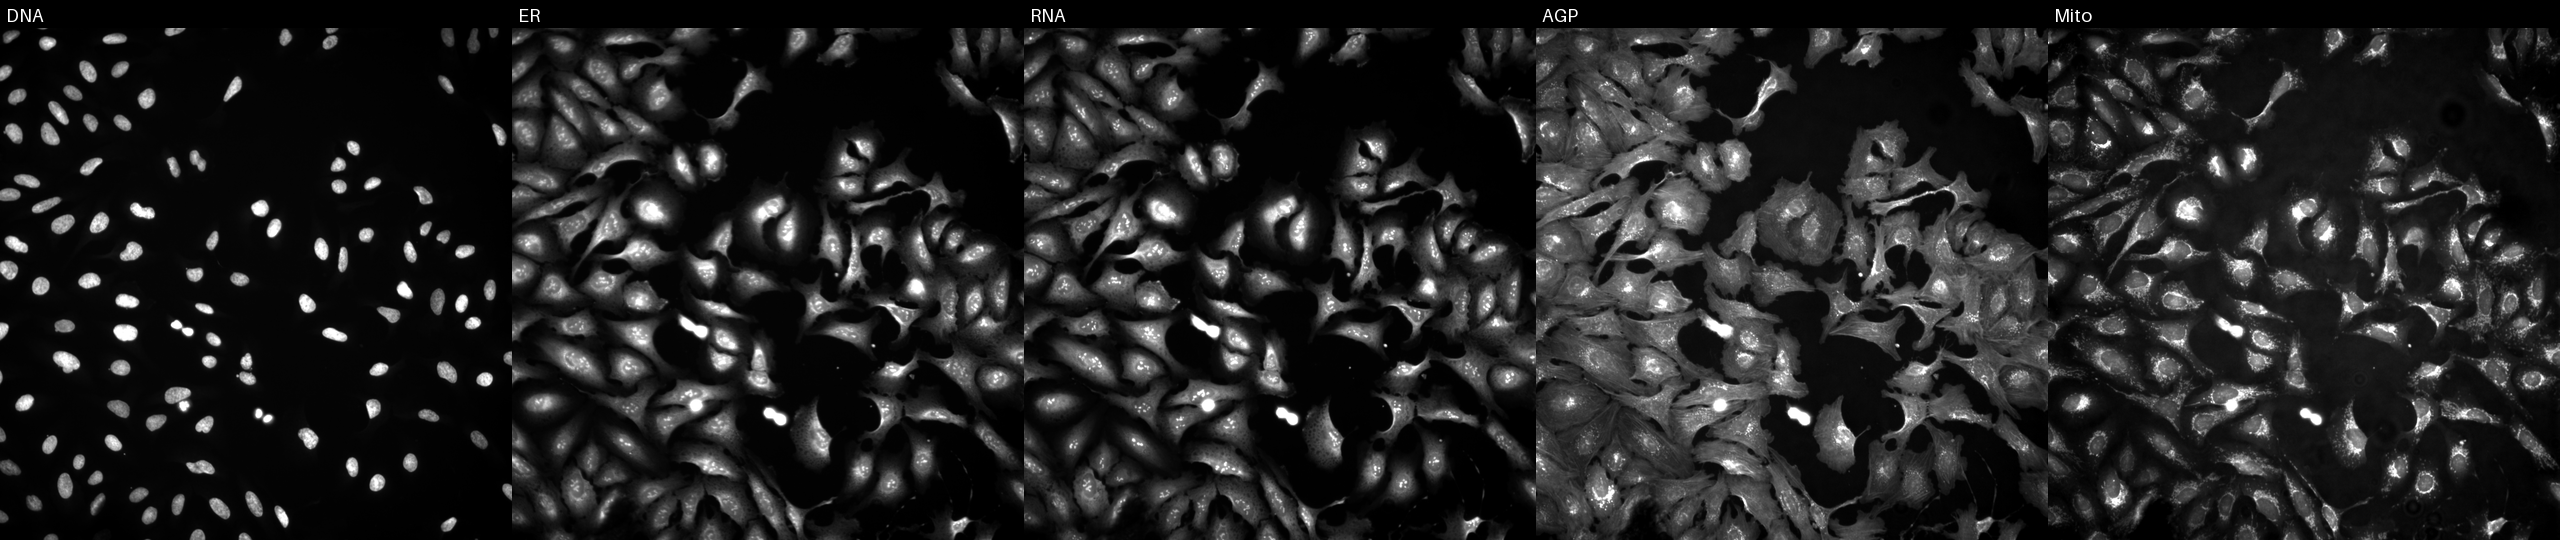
U2OS cells, Cell Painting assay, overexpressing LYN via ORF transduction (JUMP id JCP2022_913718). From left to right: DNA (nuclei); ER (endoplasmic reticulum); RNA (nucleoli and cytoplasmic RNA); AGP (actin cytoskeleton, Golgi, and plasma membrane); Mito (mitochondria). Each panel is percentile-stretched 16-bit fluorescence. Source 4, plate BR00123945, well B03.